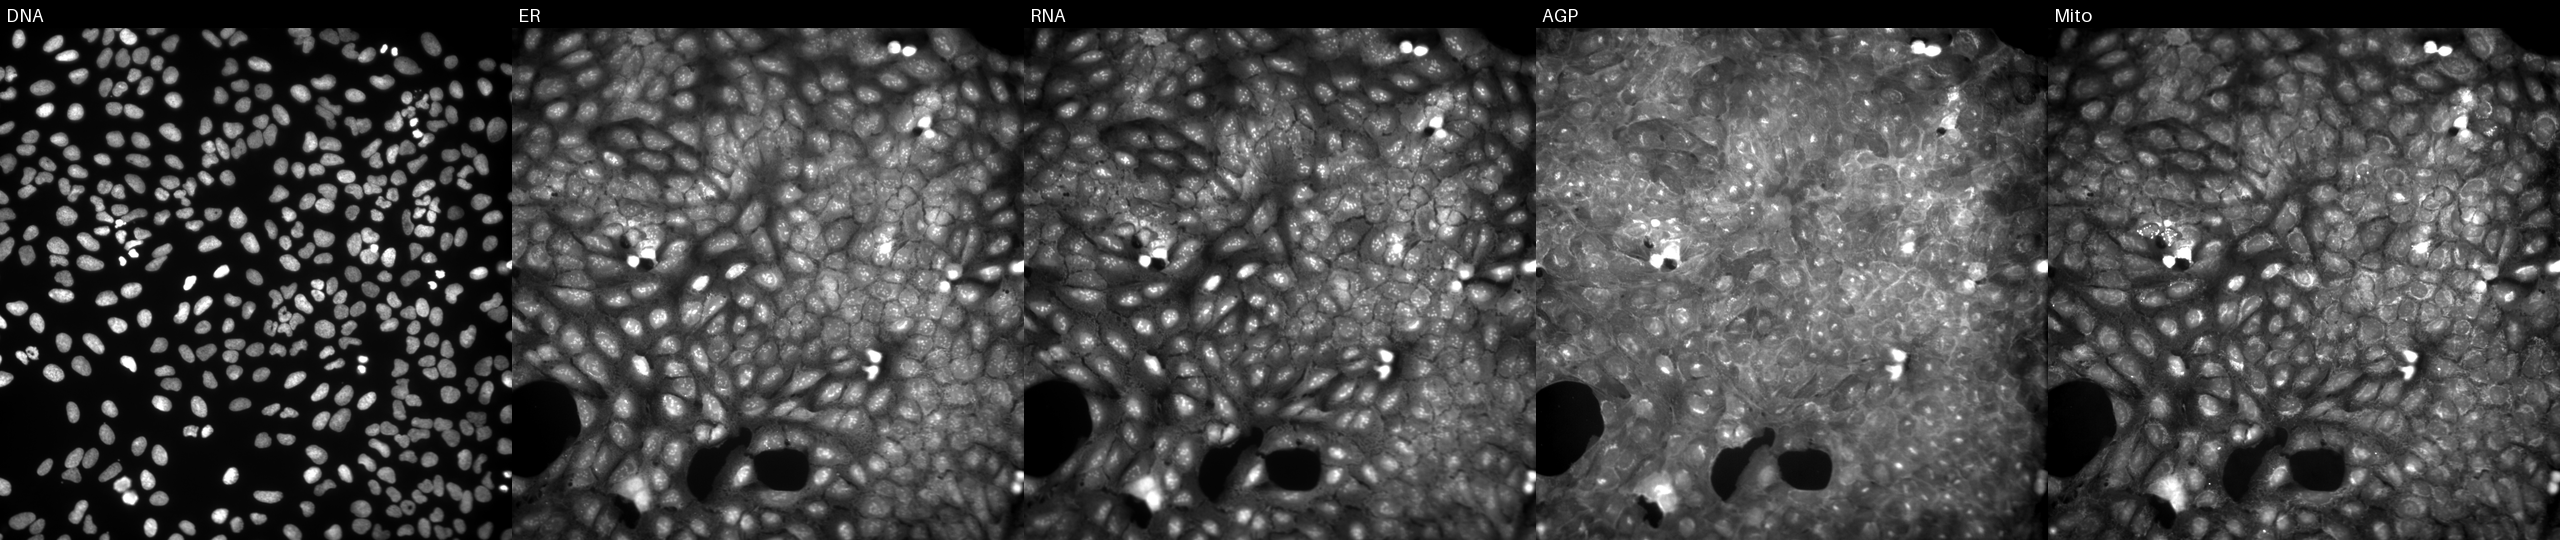
Panels show, left to right, DNA (nuclei); ER (endoplasmic reticulum); RNA (nucleoli and cytoplasmic RNA); AGP (actin cytoskeleton, Golgi, and plasma membrane); Mito (mitochondria). U2OS osteosarcoma cells treated with a small-molecule compound. Cell Painting assay, JUMP-CP dataset.